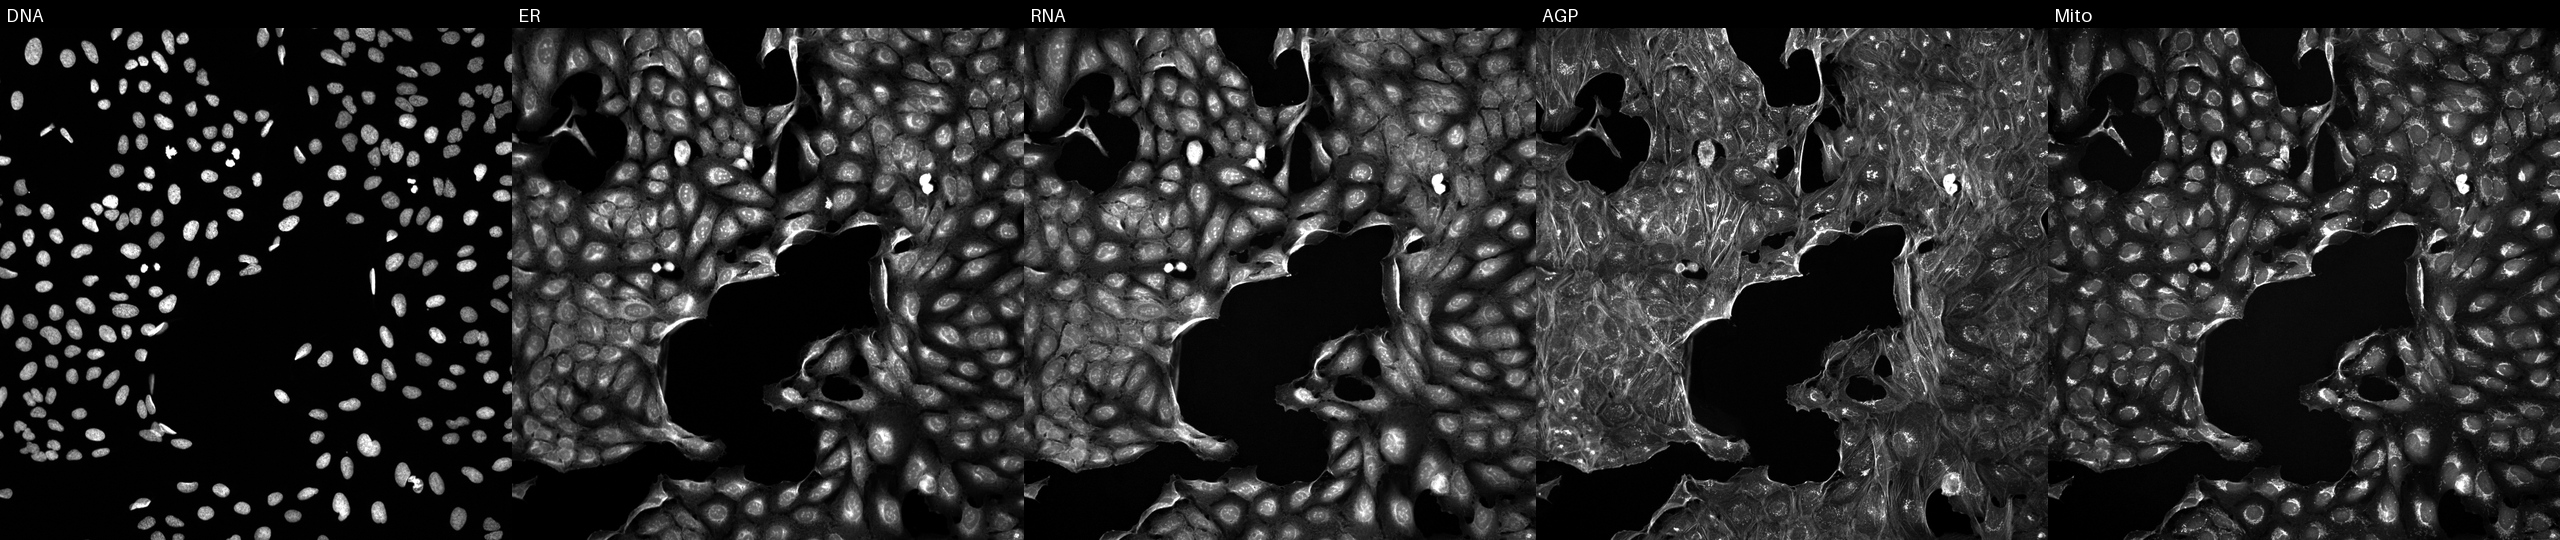
High-content fluorescence microscopy (Cell Painting). Cell line: U2OS. Perturbation: perturbed with a small-molecule compound (InChIKey BNFRJXLZYUTIII-UHFFFAOYSA-N). From left to right: DNA (nuclei); ER (endoplasmic reticulum); RNA (nucleoli and cytoplasmic RNA); AGP (actin cytoskeleton, Golgi, and plasma membrane); Mito (mitochondria).